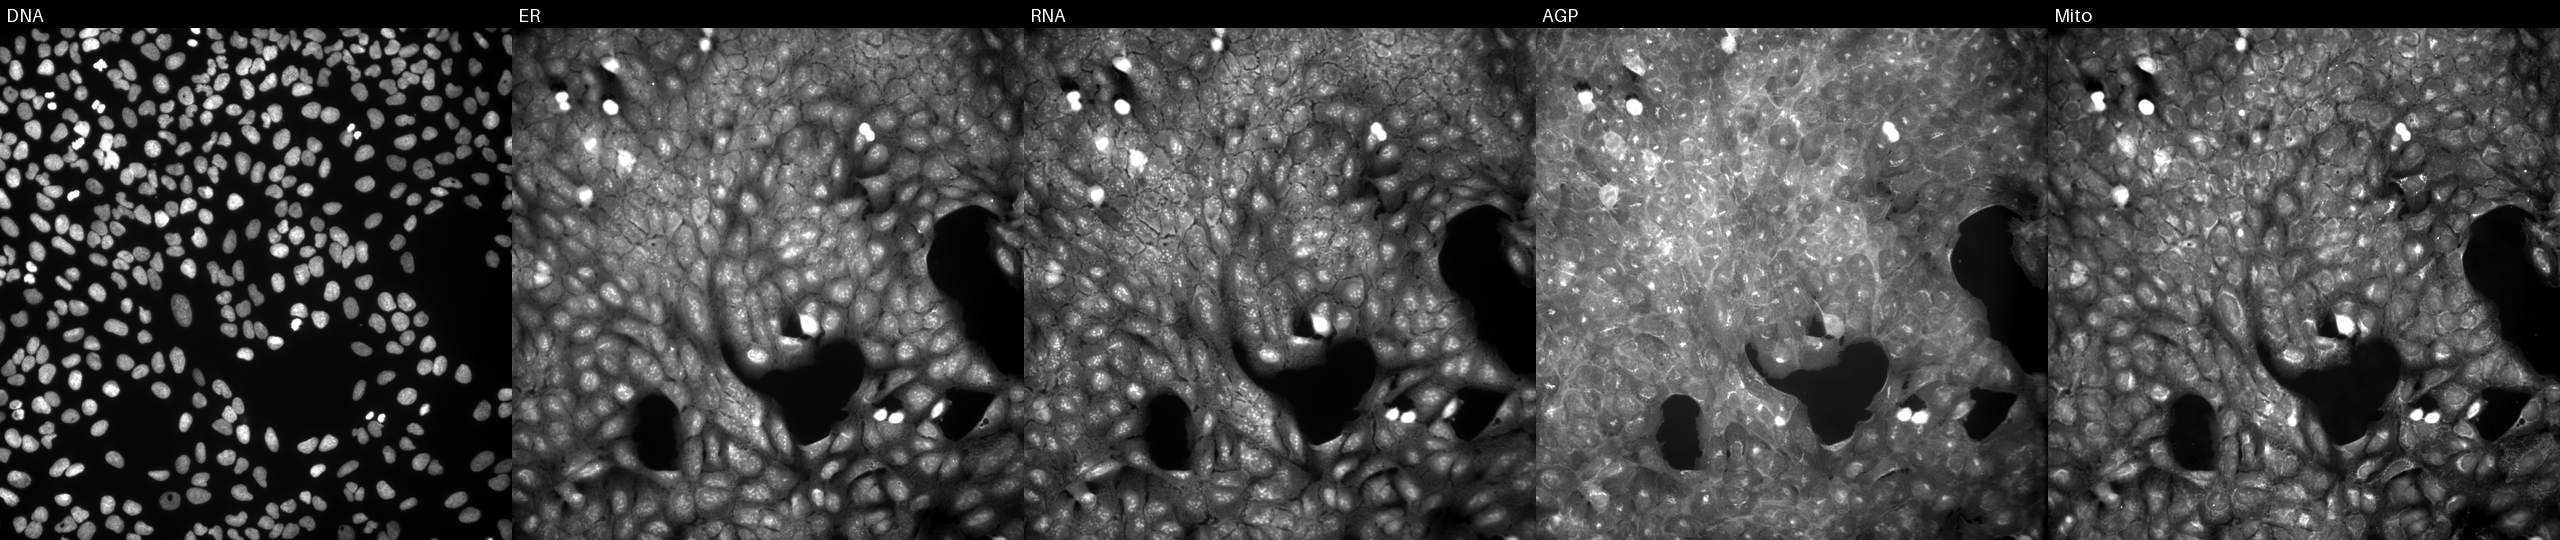
U2OS cells, Cell Painting assay, perturbed with a small-molecule compound [SMILES: CCCOC(=O)Nc1ccc(N2CCCCC2)cc1]. Channels (left→right): Hoechst 33342, concanavalin A, SYTO 14, phalloidin and WGA, MitoTracker. Each panel is percentile-stretched 16-bit fluorescence. Source 9, plate GR00003381, well K40.